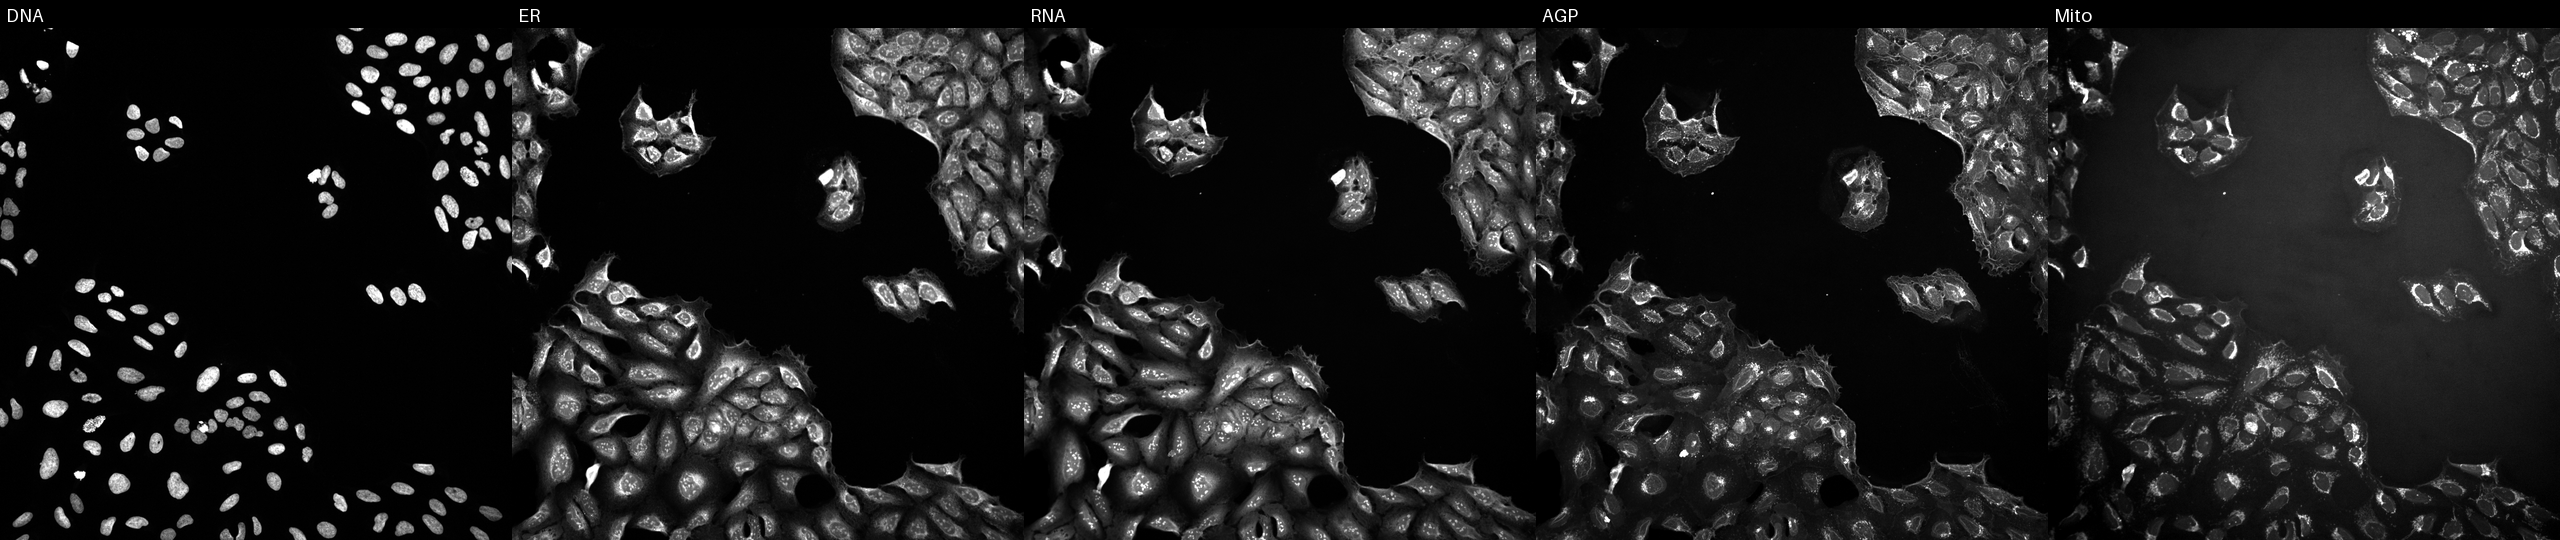
High-content fluorescence microscopy (Cell Painting). Cell line: U2OS. Perturbation: perturbed with a small-molecule compound (InChIKey GMROZDPZEUVIGD-UHFFFAOYSA-N) (JUMP id JCP2022_026475). The five panels, left to right, show DNA (nuclei); ER (endoplasmic reticulum); RNA (nucleoli and cytoplasmic RNA); AGP (actin cytoskeleton, Golgi, and plasma membrane); Mito (mitochondria). Source 10, plate Dest210803-153958, well L11.